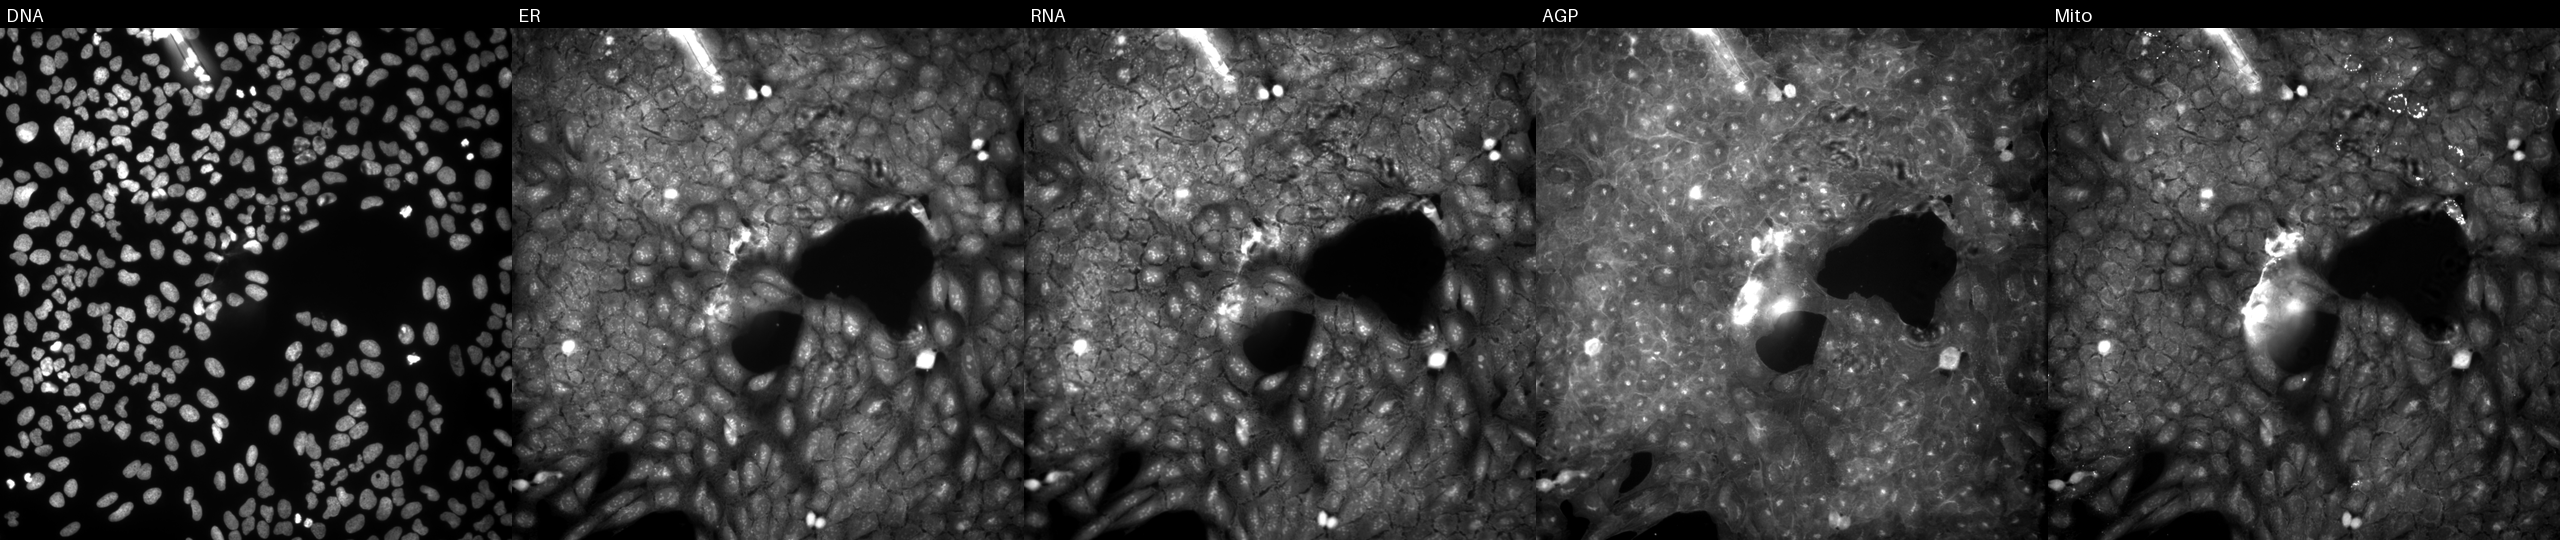
U2OS cells, Cell Painting assay, perturbed with a small-molecule compound (InChIKey LXBMTSUDKRFZND-UHFFFAOYSA-N) [SMILES: O=C(CN1C(=O)c2ccccc2C1=O)Nc1ccccc1F]. Channels (left→right): DNA (nuclei); ER (endoplasmic reticulum); RNA (nucleoli and cytoplasmic RNA); AGP (actin cytoskeleton, Golgi, and plasma membrane); Mito (mitochondria). Each panel is percentile-stretched 16-bit fluorescence. Source 9, plate GR00003382, well N28.